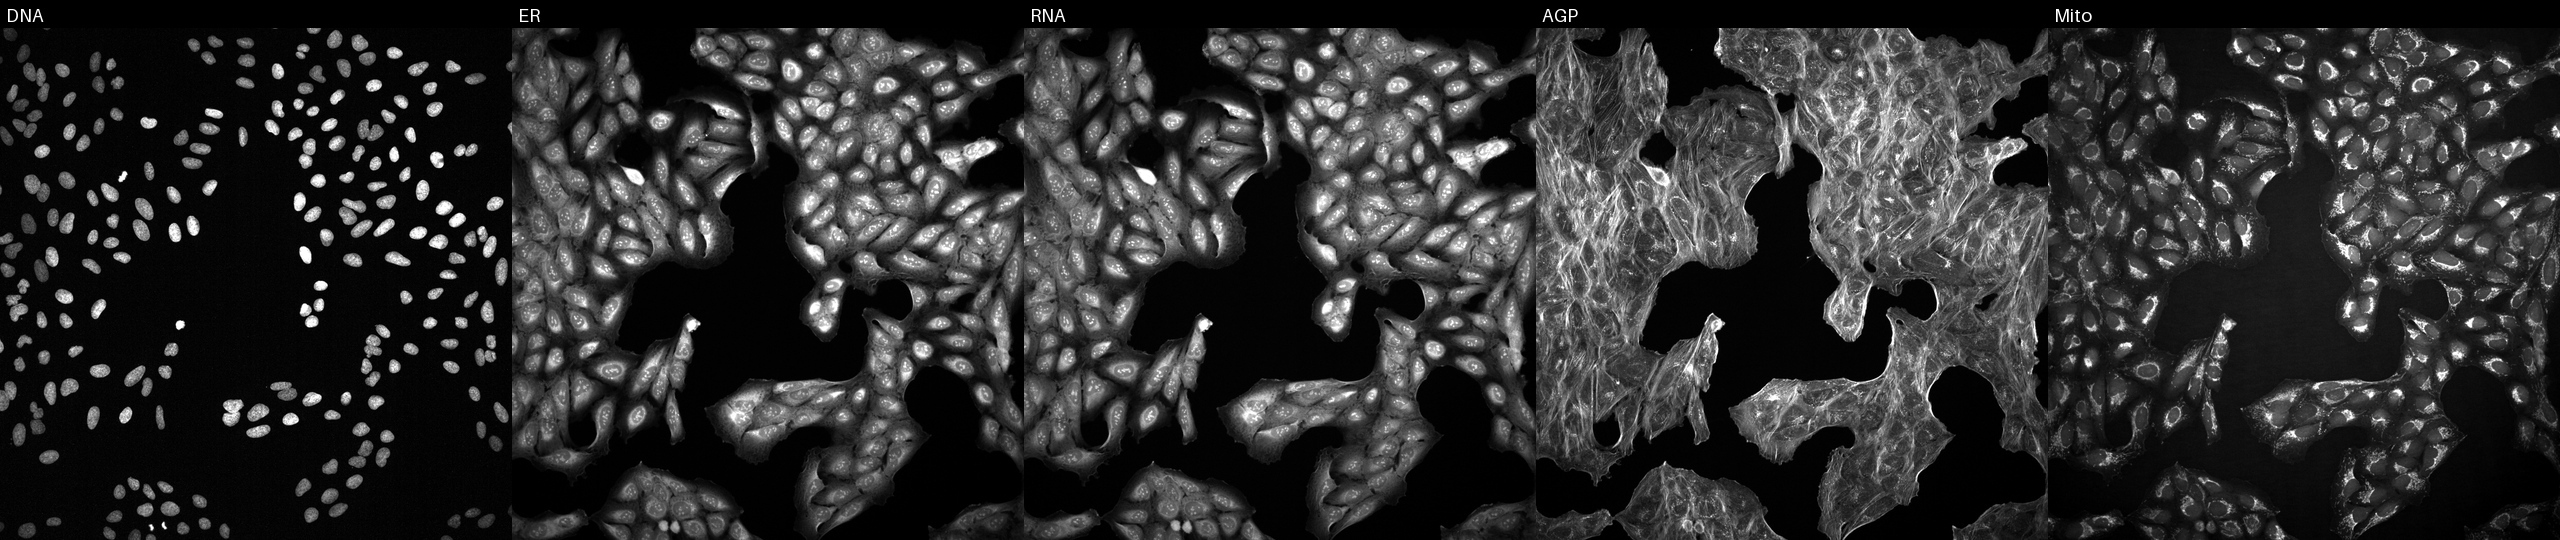
Five-channel Cell Painting image of U2OS cells with an unidentified perturbation (not annotated in JUMP metadata). The five panels, left to right, show DNA, ER, RNA, AGP, and Mito.